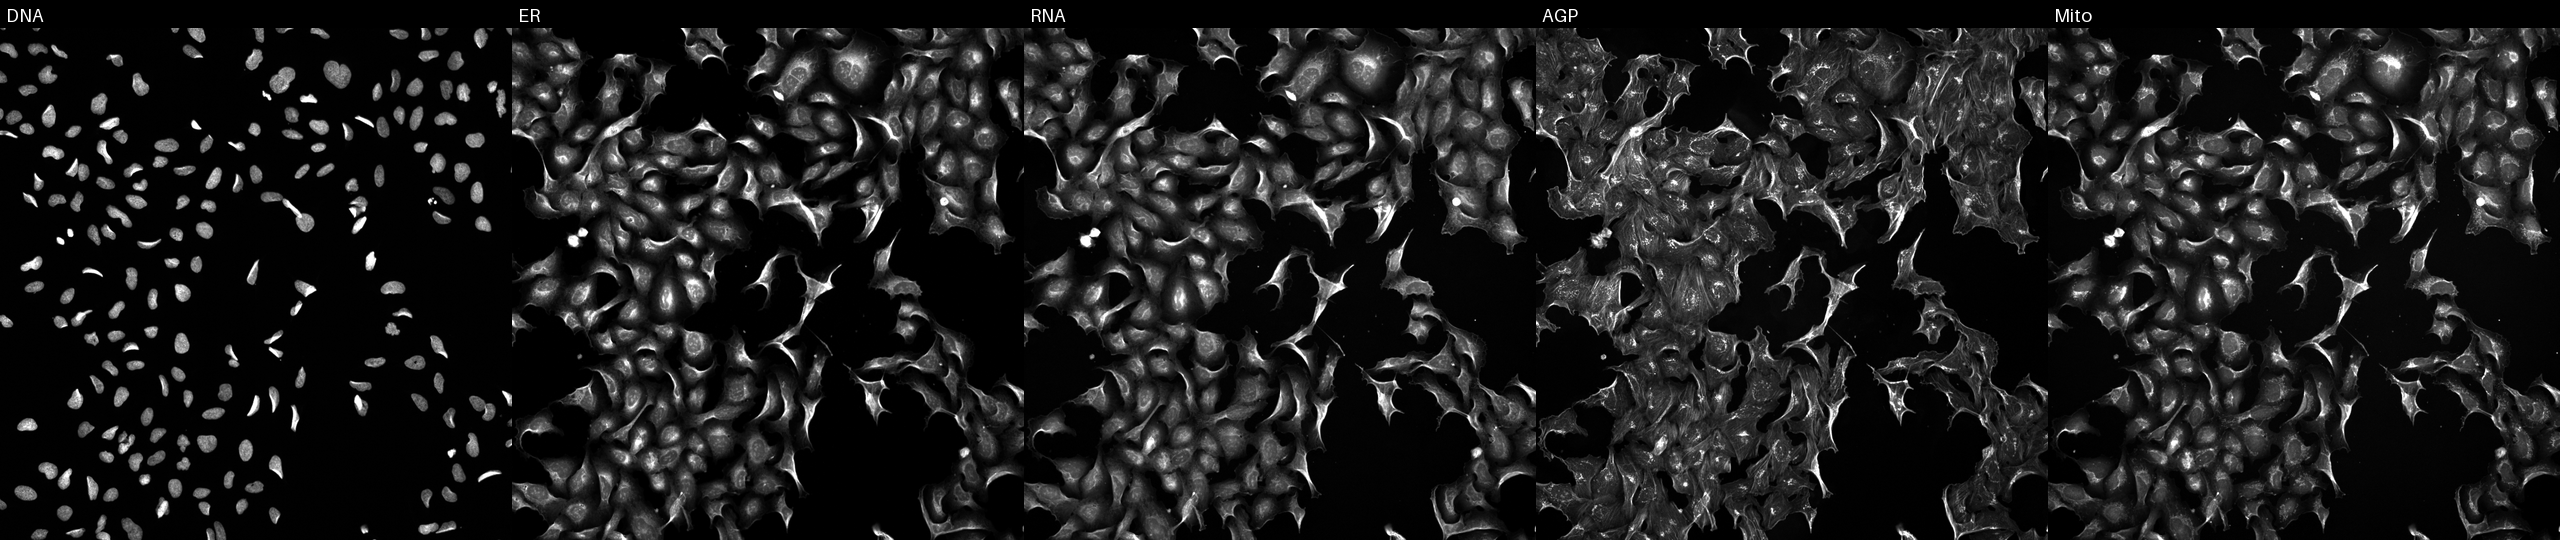
High-content fluorescence microscopy (Cell Painting). Cell line: U2OS. Perturbation: exposed to the positive-control compound NVS-PAK1-1. The five panels, left to right, show DNA (nuclei); ER (endoplasmic reticulum); RNA (nucleoli and cytoplasmic RNA); AGP (actin cytoskeleton, Golgi, and plasma membrane); Mito (mitochondria).